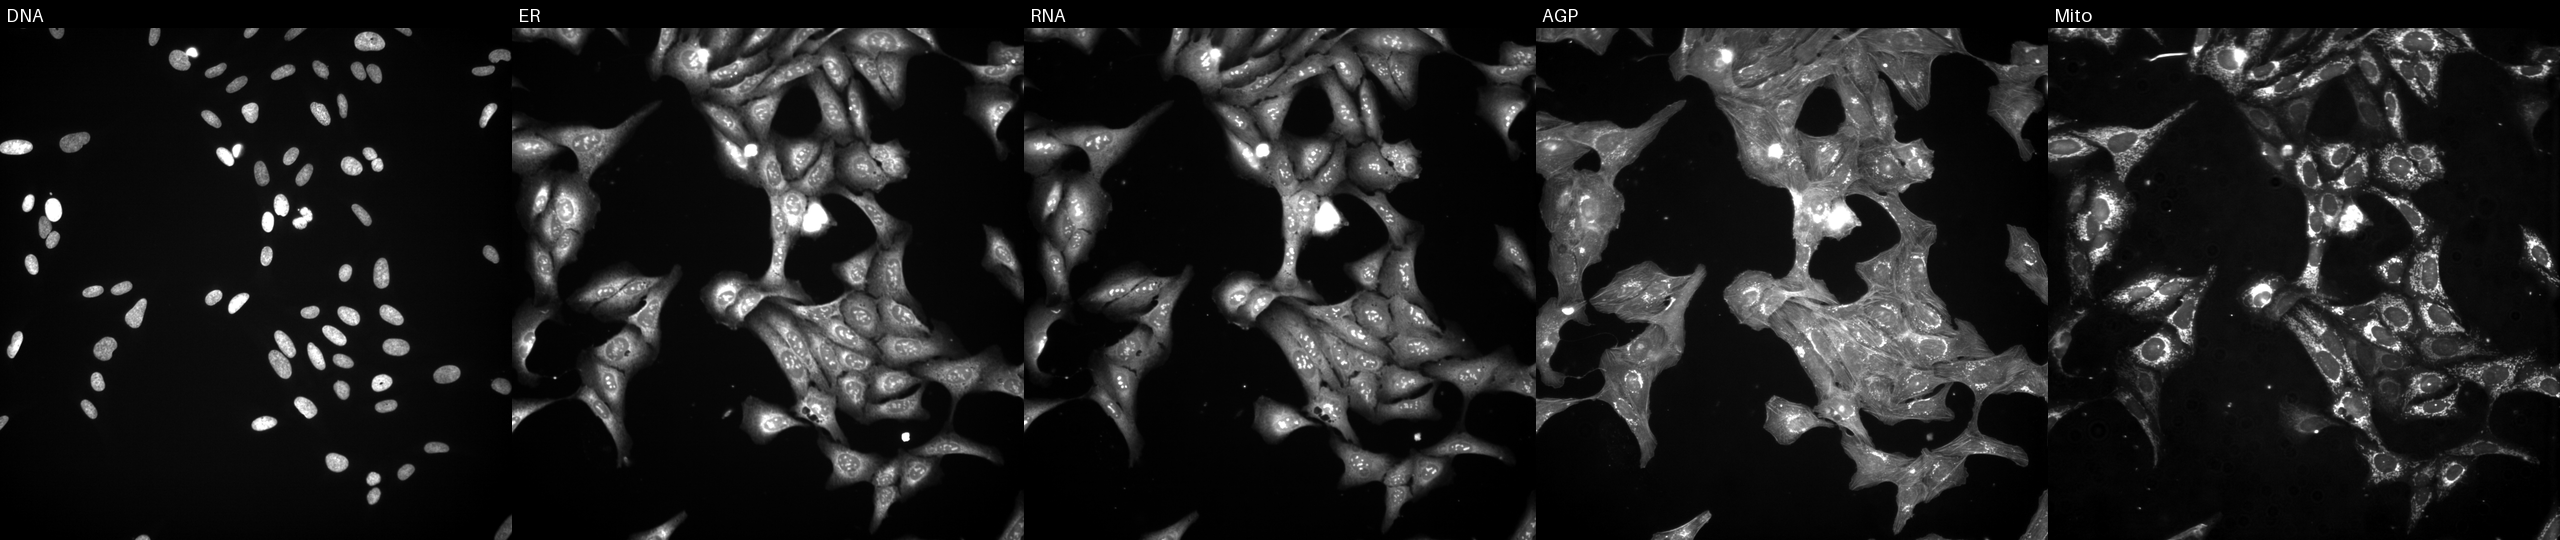
JUMP Cell Painting — TARGET2 plate. U2OS cells perturbed with a small-molecule compound [SMILES: COc1cc2ncnc(Sc3nnc(C)s3)c2cc1OC] (JUMP id JCP2022_080150). The five panels, left to right, show DNA (nuclei); ER (endoplasmic reticulum); RNA (nucleoli and cytoplasmic RNA); AGP (actin cytoskeleton, Golgi, and plasma membrane); Mito (mitochondria).